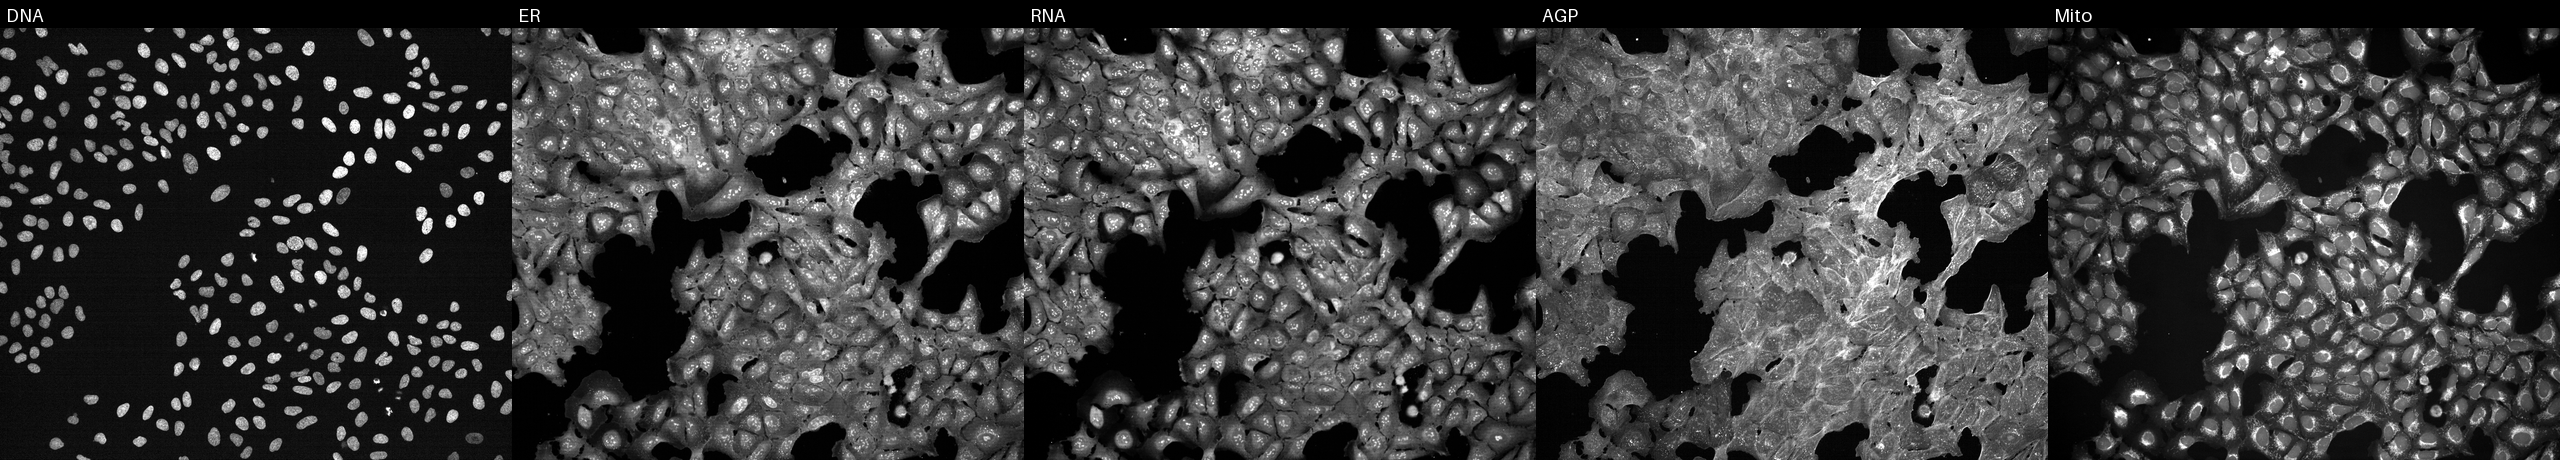
Channels (left→right): DNA (nuclei); ER (endoplasmic reticulum); RNA (nucleoli and cytoplasmic RNA); AGP (actin cytoskeleton, Golgi, and plasma membrane); Mito (mitochondria). U2OS osteosarcoma cells treated with a small-molecule compound (InChIKey LGEQQWMQCRIYKG-UHFFFAOYSA-N) [SMILES: CCCCCC=CCC=CCC=CCC=CCCCC(=O)NCCO] (JUMP id JCP2022_049224). Cell Painting assay, JUMP-CP dataset.